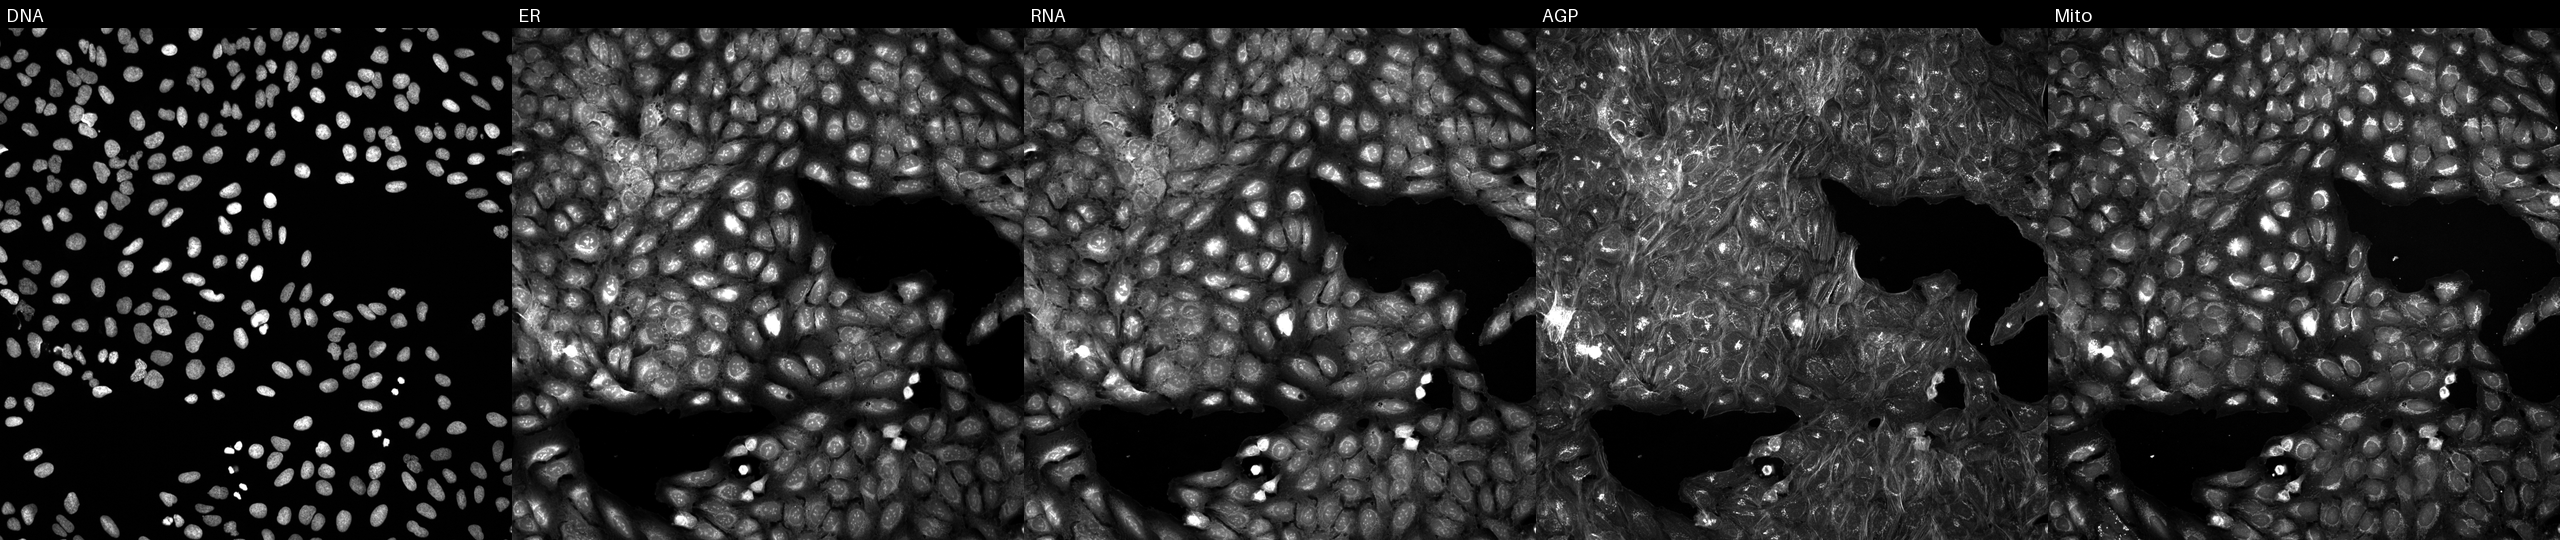
High-content fluorescence microscopy (Cell Painting). Cell line: U2OS. Perturbation: treated with a small-molecule compound. Channels (left→right): DNA, ER, RNA, AGP, and Mito. Source 5, plate APTJUM105, well E18.